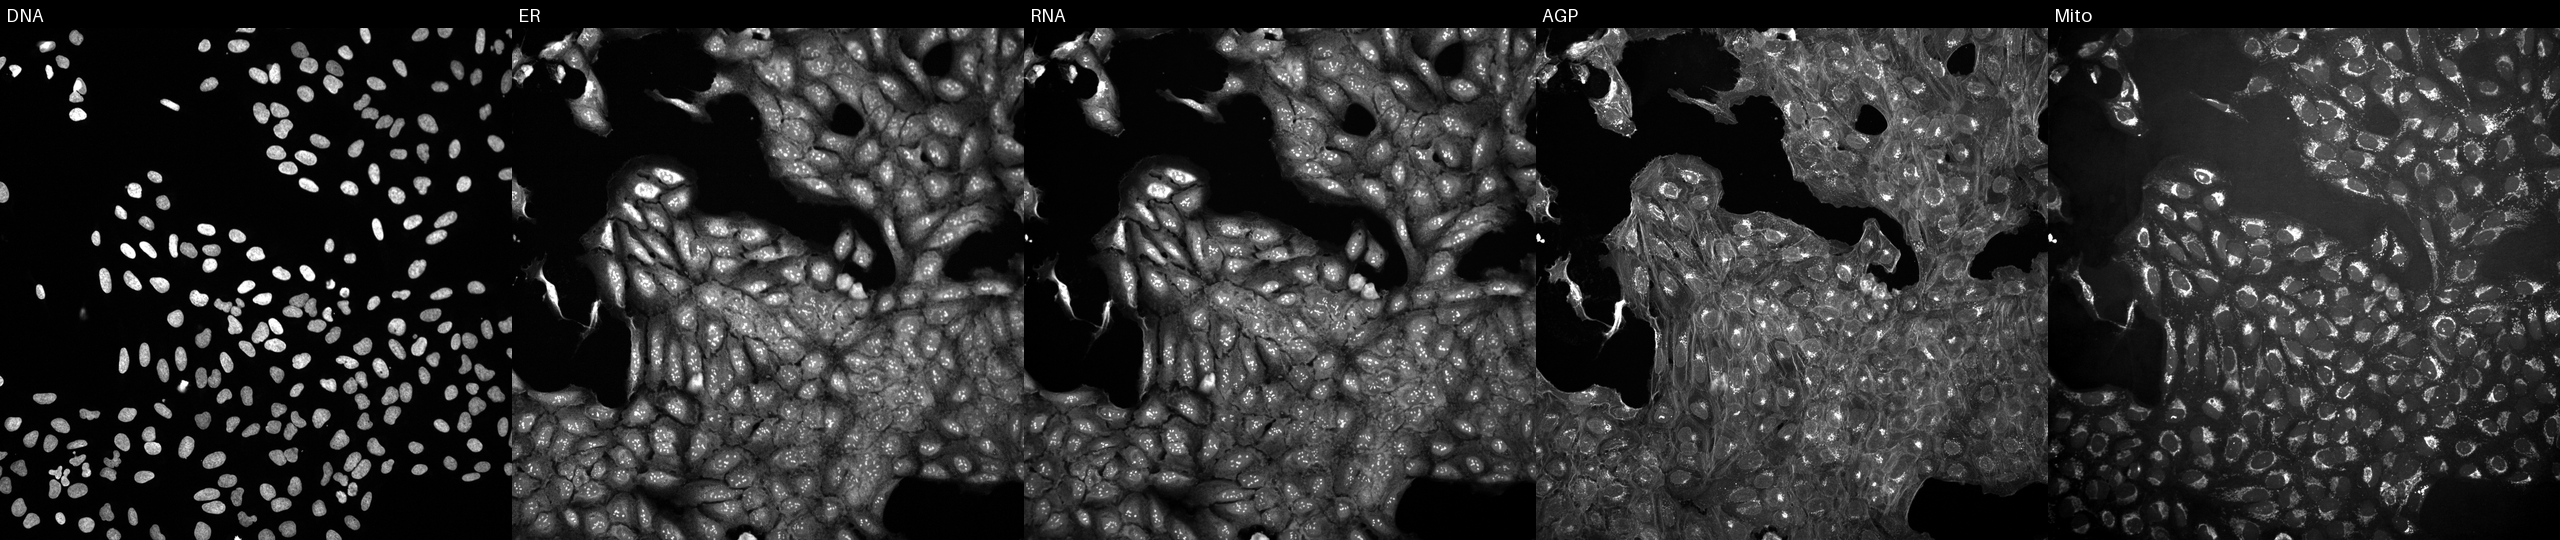
High-content fluorescence microscopy (Cell Painting). Cell line: U2OS. Perturbation: untreated (empty-well control). The five panels, left to right, show Hoechst 33342, concanavalin A, SYTO 14, phalloidin and WGA, MitoTracker.